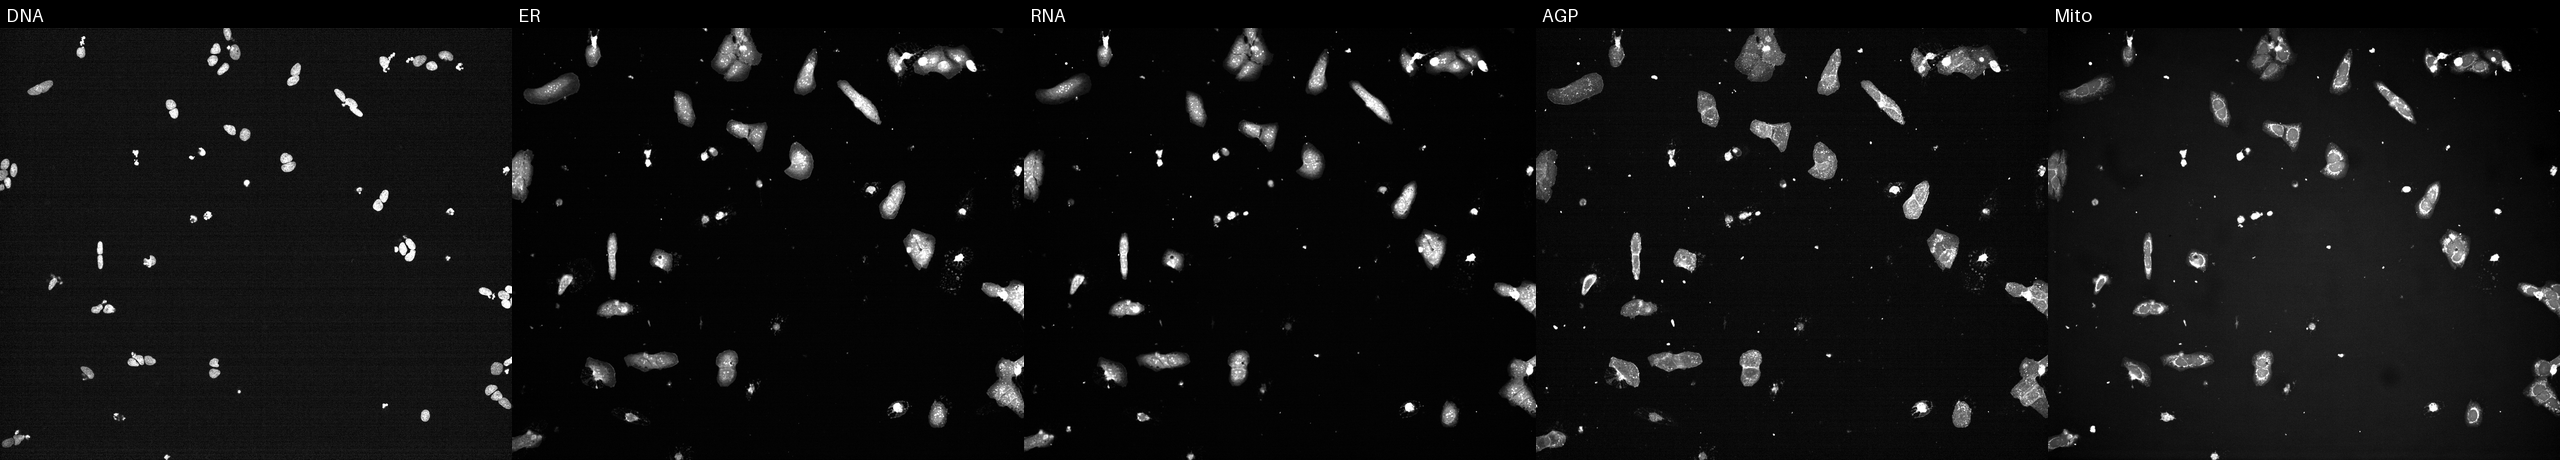
JUMP Cell Painting — TARGET2 plate. U2OS cells treated with a small-molecule compound (InChIKey NVRXTLZYXZNATH-UHFFFAOYSA-N) [SMILES: N=c1[nH]cnc2c1c(-c1cnc3[nH]ccc3c1)nn2C1CCCC1]. The five panels, left to right, show Hoechst 33342, concanavalin A, SYTO 14, phalloidin and WGA, MitoTracker.